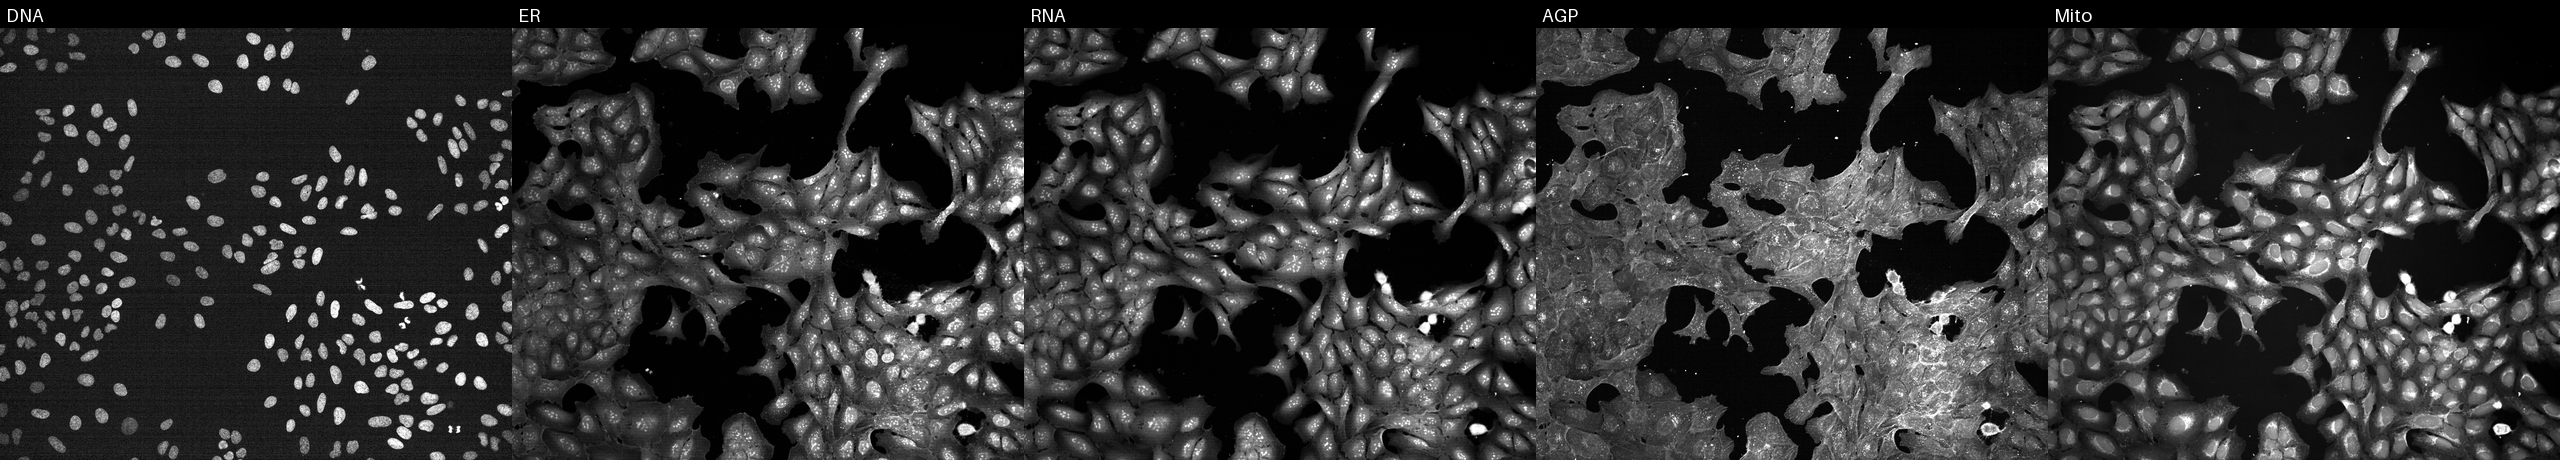
This image strip shows the five Cell Painting channels for a single field of U2OS cells treated with DMSO vehicle only (negative control) (JUMP id JCP2022_033924). The five panels, left to right, show DNA, ER, RNA, AGP, and Mito.